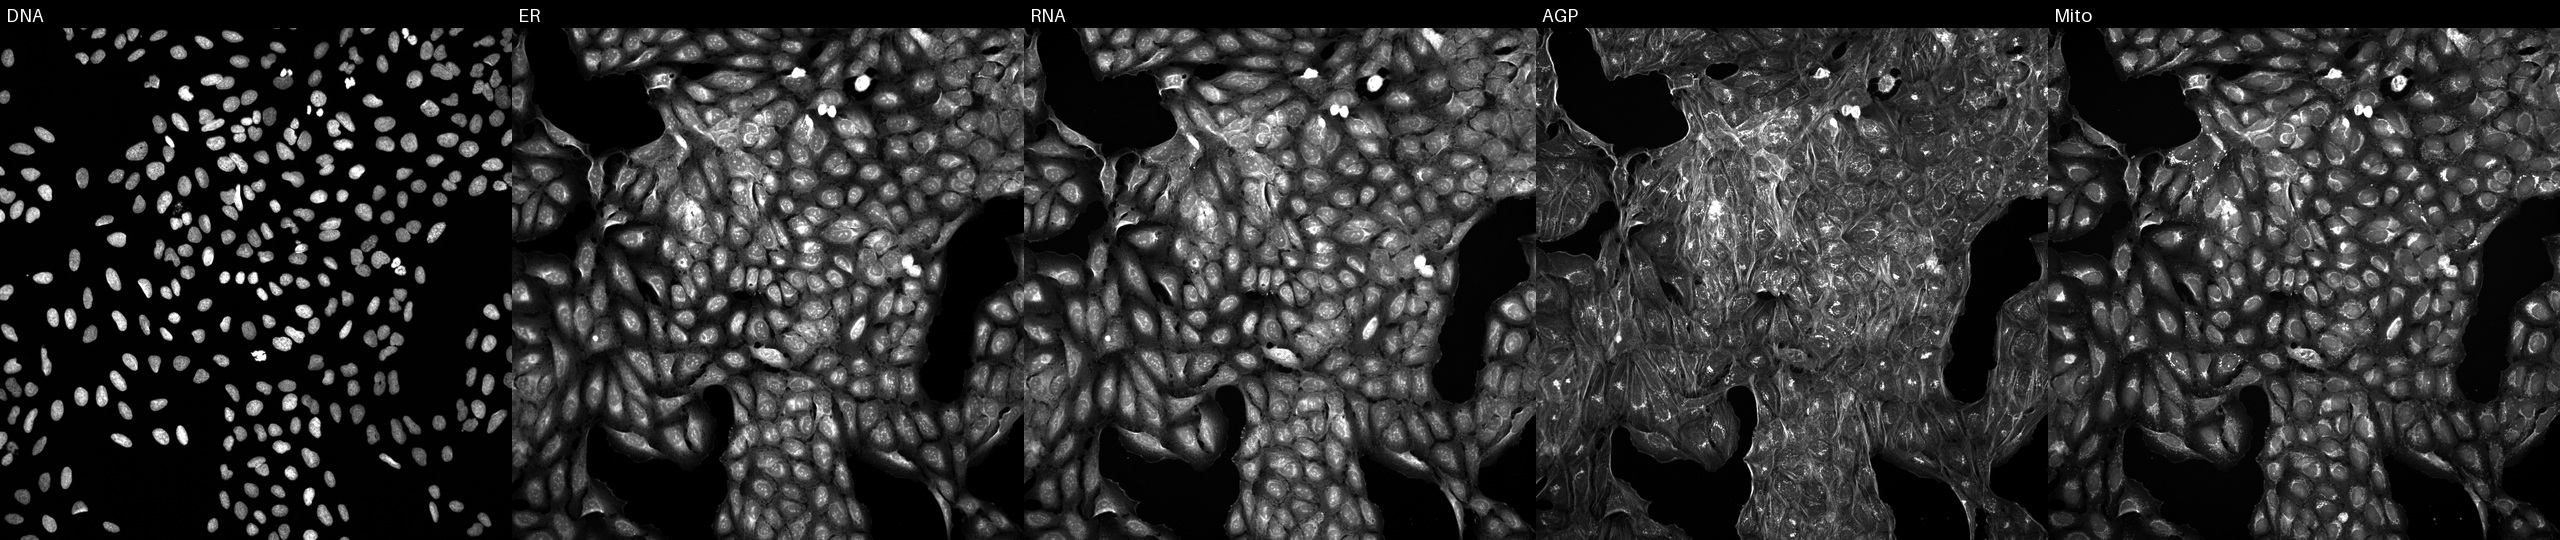
High-content fluorescence microscopy (Cell Painting). Cell line: U2OS. Perturbation: exposed to a small-molecule compound [SMILES: CCn1c(=O)[nH]c2cc(-c3noc(-c4ccc(C)c(NC(C)=O)c4)n3)ccc21] (JUMP id JCP2022_096133). Panels show, left to right, DNA (nuclei); ER (endoplasmic reticulum); RNA (nucleoli and cytoplasmic RNA); AGP (actin cytoskeleton, Golgi, and plasma membrane); Mito (mitochondria). Source 5, plate APTJUM106, well H03.